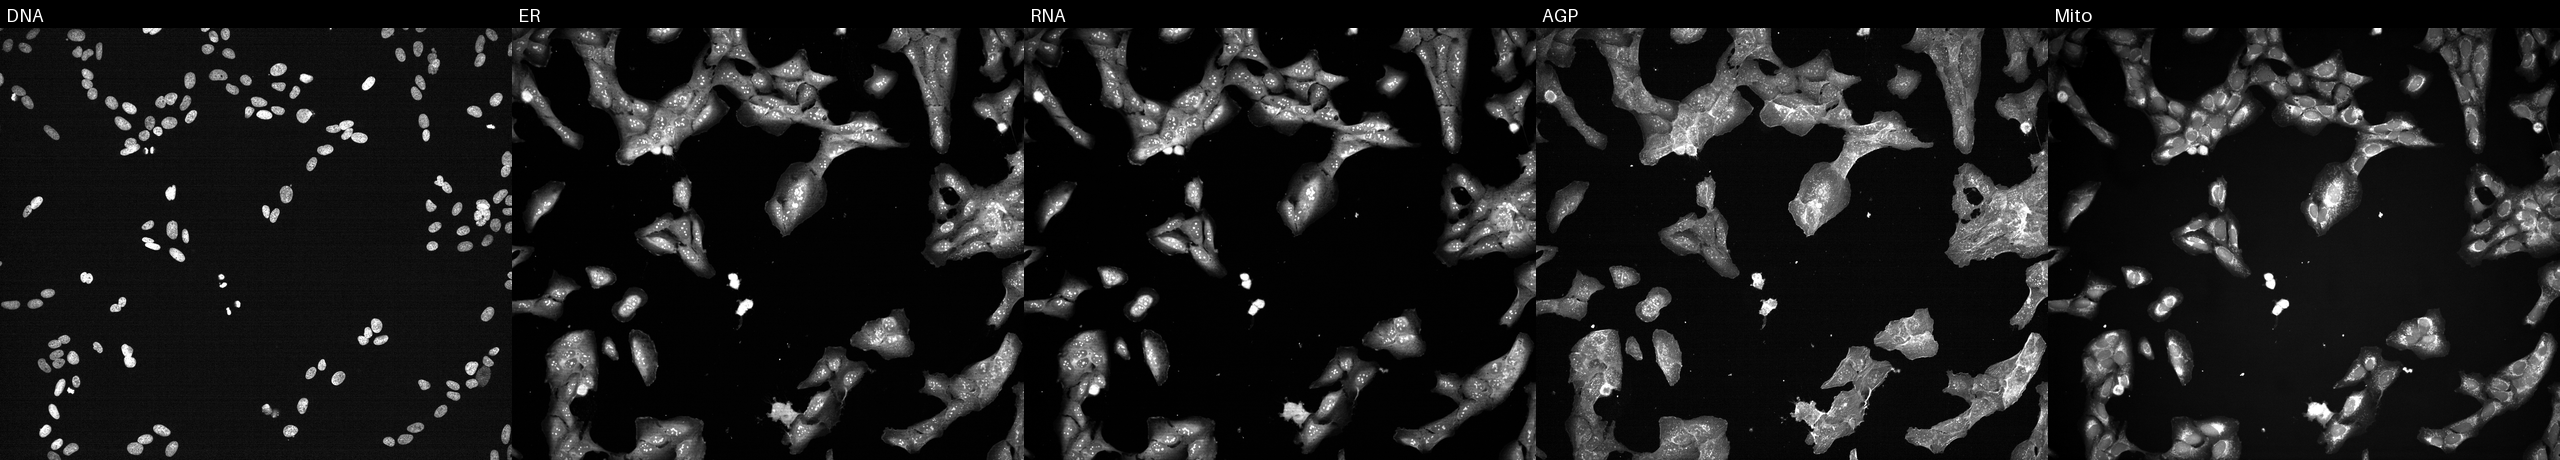
This image strip shows the five Cell Painting channels for a single field of U2OS cells exposed to a small-molecule compound [SMILES: N=c1[nH]c(=S)c2[nH]cnc2[nH]1]. The five panels, left to right, show Hoechst 33342, concanavalin A, SYTO 14, phalloidin and WGA, MitoTracker. Source 7, plate CP2-SC1-25, well D20.